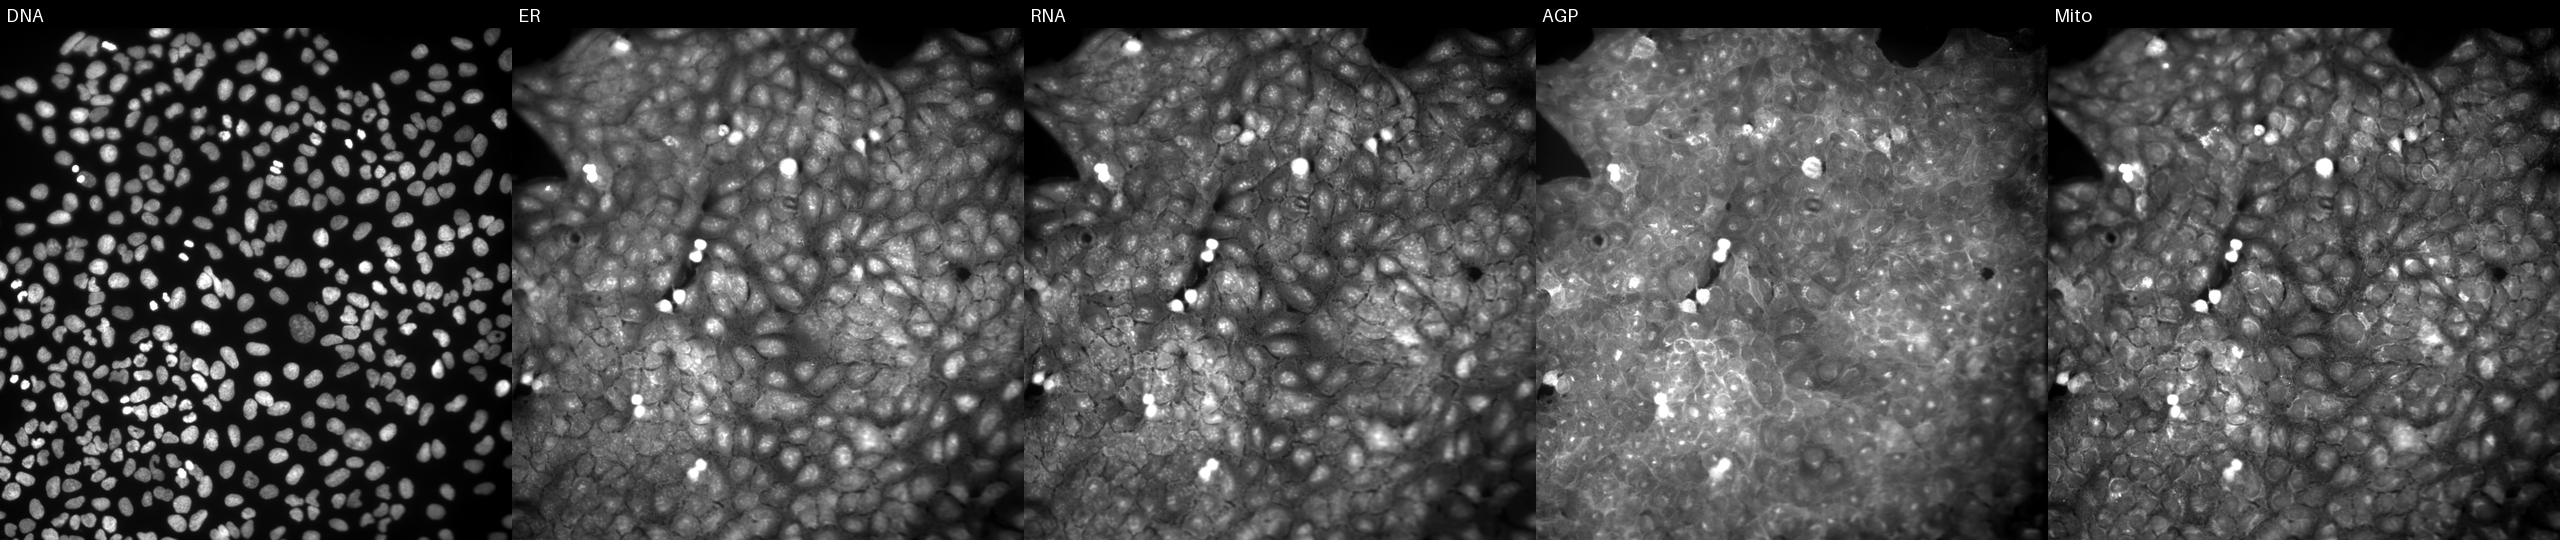
U2OS cells, Cell Painting assay, exposed to DMSO alone as a negative control. From left to right: Hoechst 33342, concanavalin A, SYTO 14, phalloidin and WGA, MitoTracker. Each panel is percentile-stretched 16-bit fluorescence.